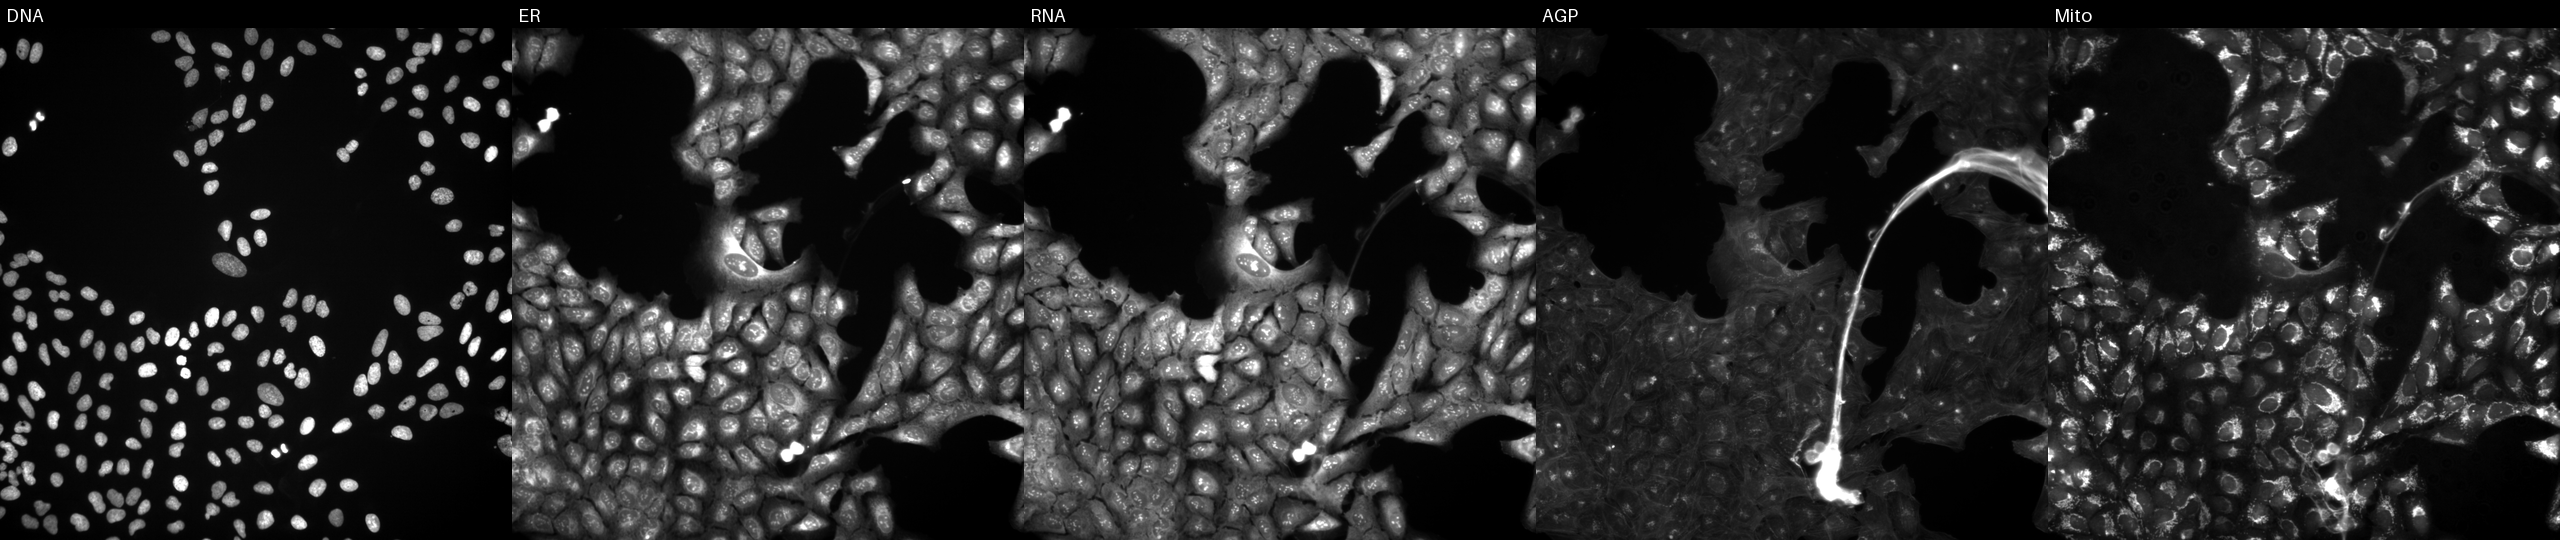
JUMP Cell Painting — TARGET2 plate. U2OS cells treated with a small-molecule compound [SMILES: CCC(C)C1NC(=O)C(Cc2ccc(O)cc2)NC(=O)C(N)CSSCC(C(=O)N2CCCC2C(=O)NC(CC(C)C)C(=O)NCC(N)=O)NC(=O)C(CC(N)=O)NC(=O)C(CCC(N)=O)NC1=O]. Panels show, left to right, DNA, ER, RNA, AGP, and Mito. Source 3, plate JCPQC052, well D21.